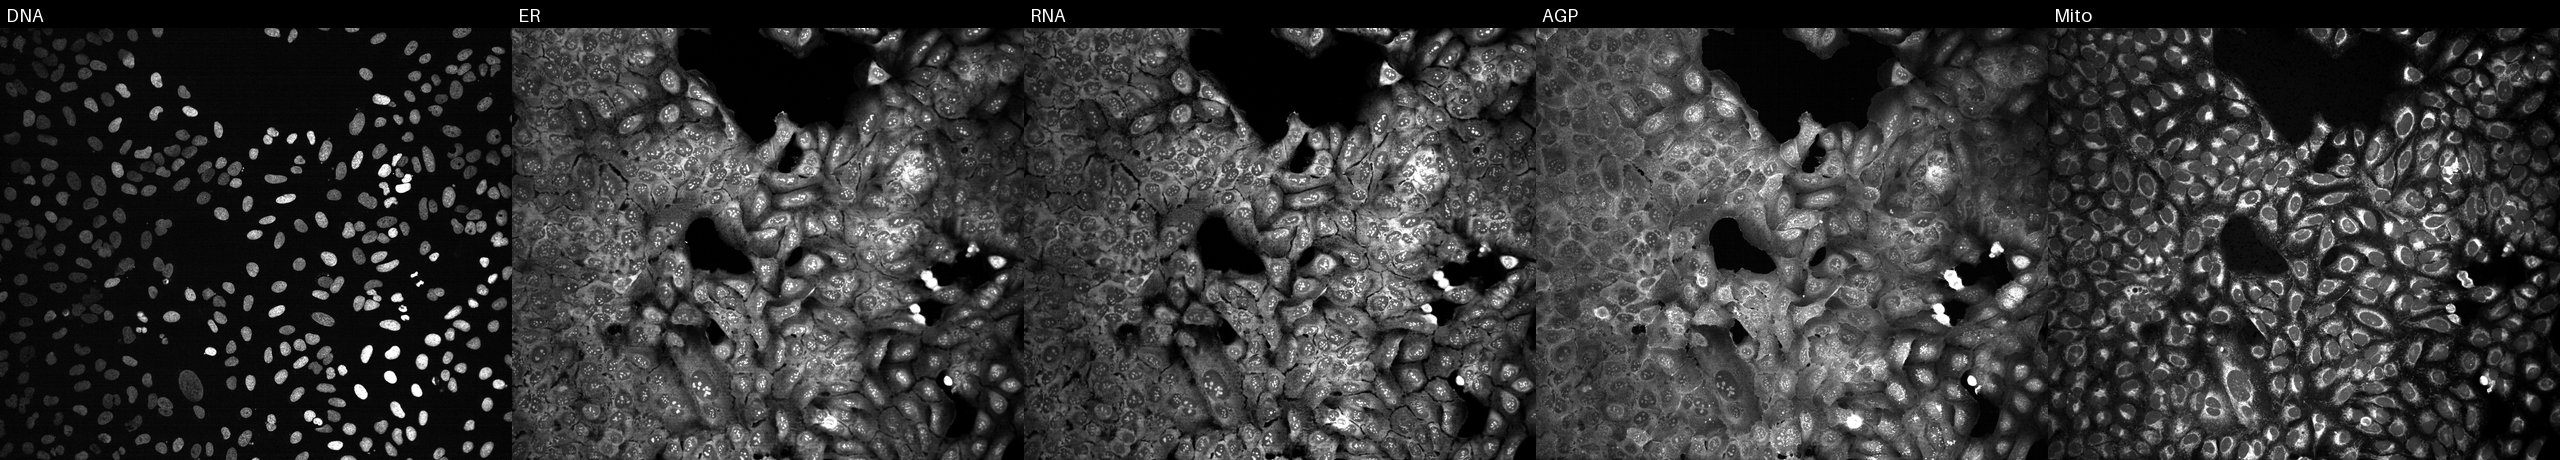
High-content fluorescence microscopy (Cell Painting). Cell line: U2OS. Perturbation: CRISPR-edited to disrupt CCT8 (JUMP id JCP2022_801143). Channels (left→right): Hoechst 33342, concanavalin A, SYTO 14, phalloidin and WGA, MitoTracker.